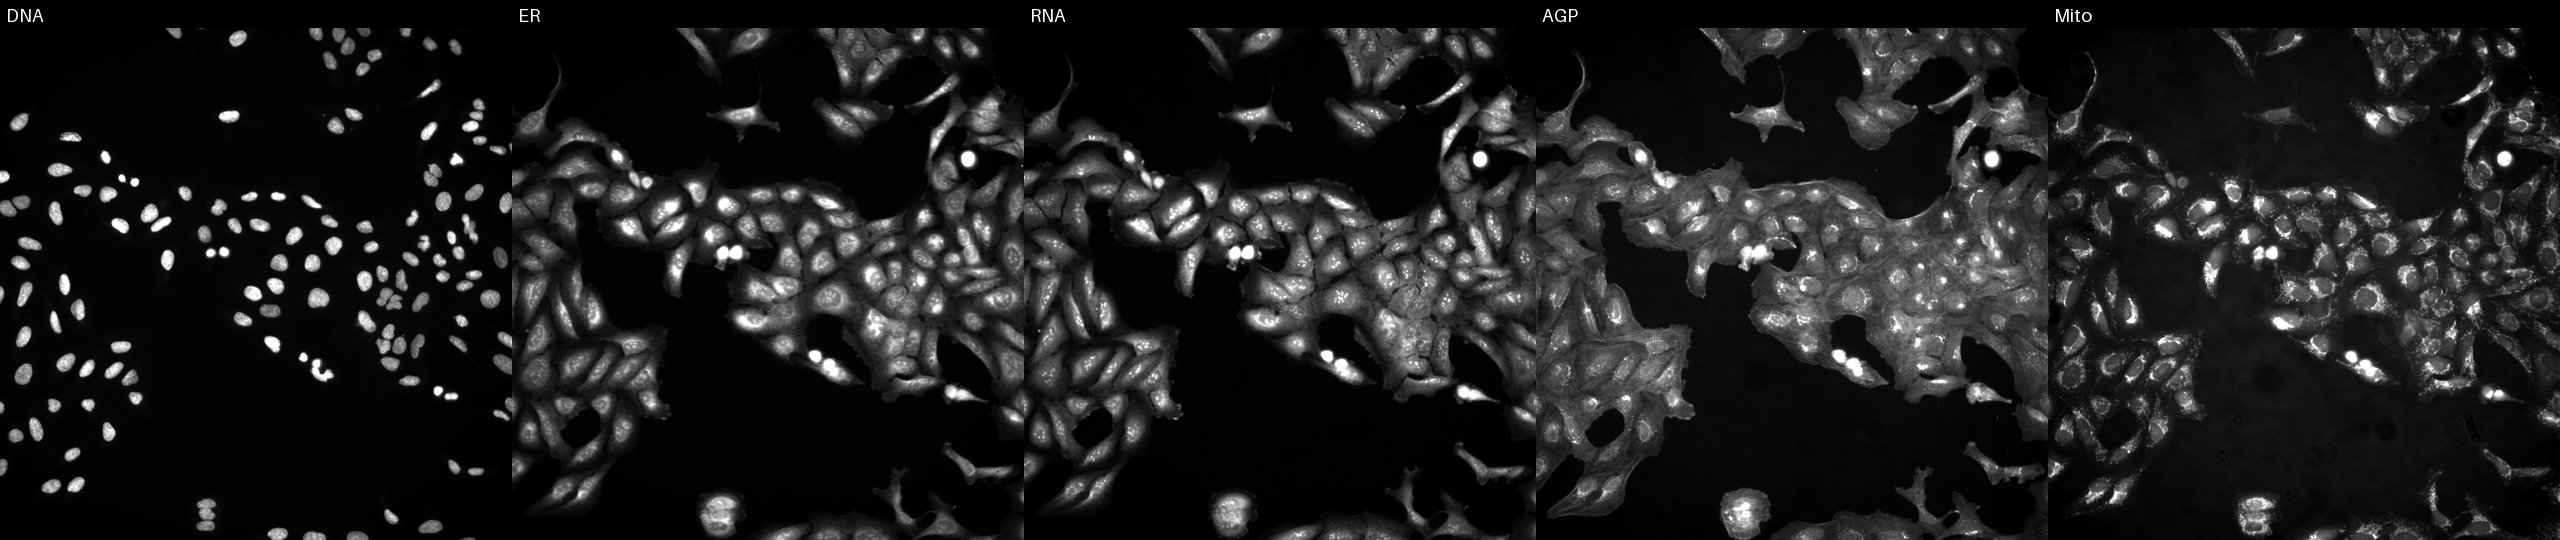
High-content fluorescence microscopy (Cell Painting). Cell line: U2OS. Perturbation: untreated (empty-well control). Channels (left→right): DNA (nuclei); ER (endoplasmic reticulum); RNA (nucleoli and cytoplasmic RNA); AGP (actin cytoskeleton, Golgi, and plasma membrane); Mito (mitochondria).